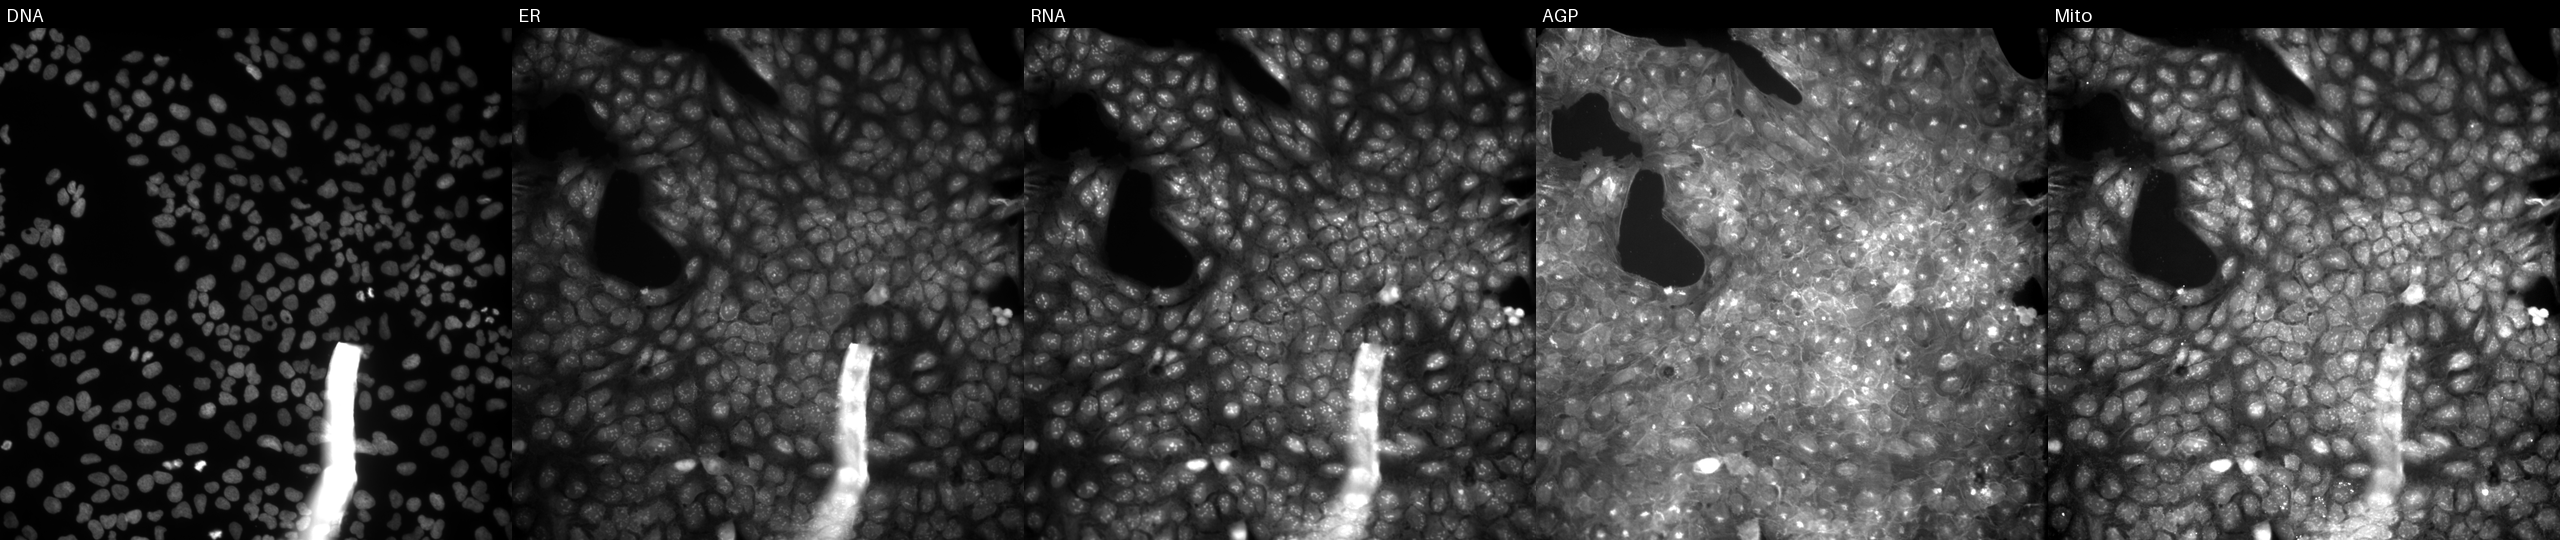
U2OS cells, Cell Painting assay, exposed to a small-molecule compound (InChIKey AADWKSKCFXJLFW-UHFFFAOYSA-N) (JUMP id JCP2022_000038). Channels (left→right): DNA, ER, RNA, AGP, and Mito. Each panel is percentile-stretched 16-bit fluorescence.